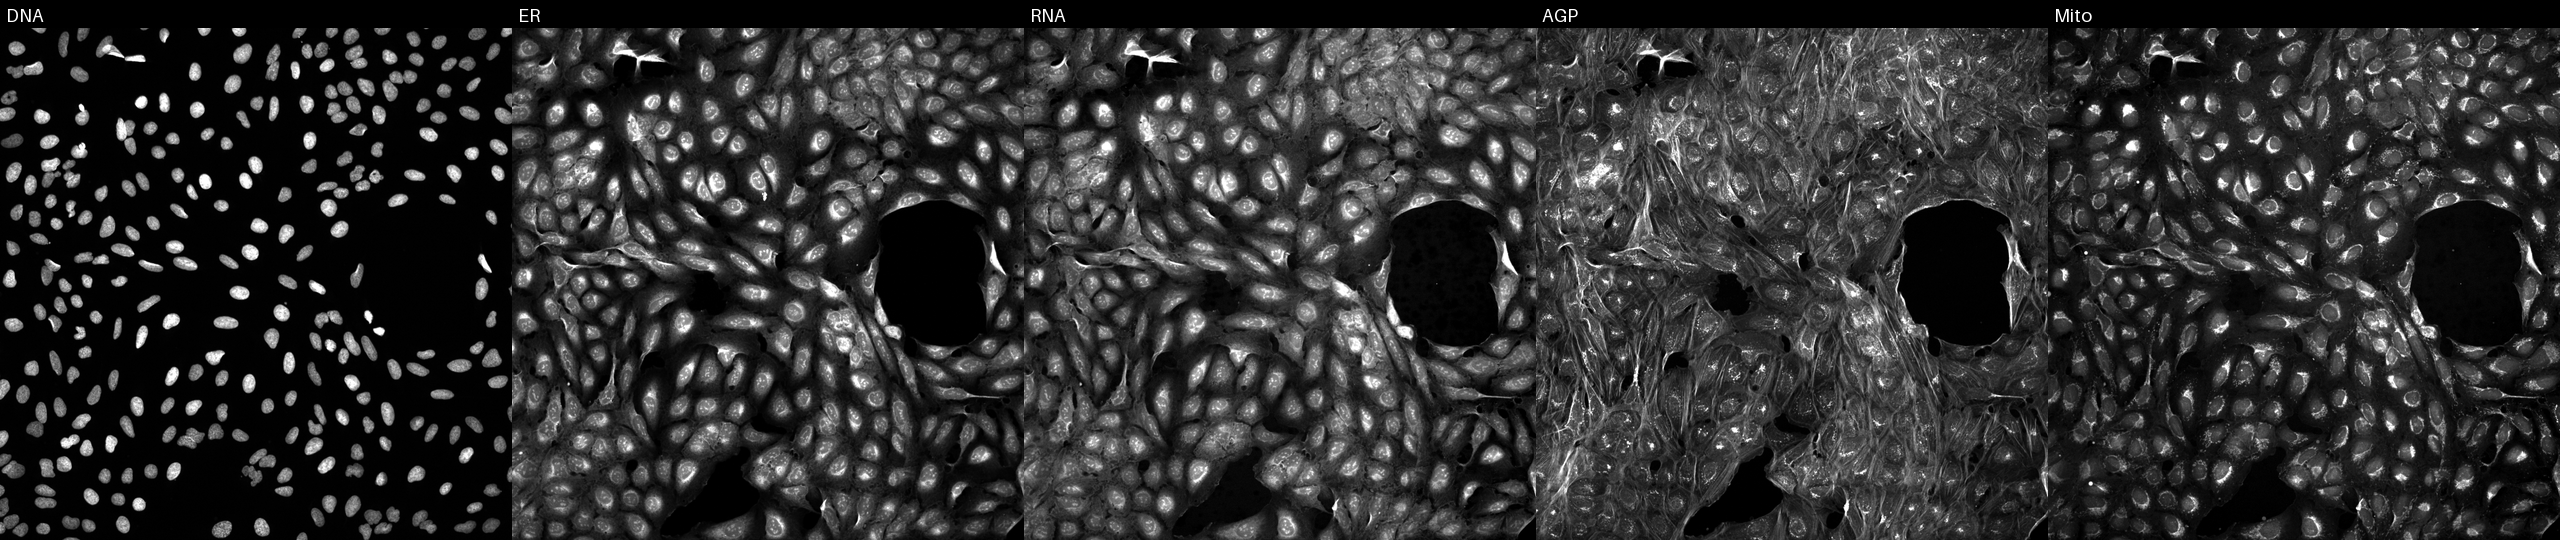
Five-channel Cell Painting image of U2OS cells treated with a small-molecule compound (InChIKey VFSVKVQMZDJFQX-UHFFFAOYSA-N) (JUMP id JCP2022_093678). The five panels, left to right, show Hoechst 33342, concanavalin A, SYTO 14, phalloidin and WGA, MitoTracker.